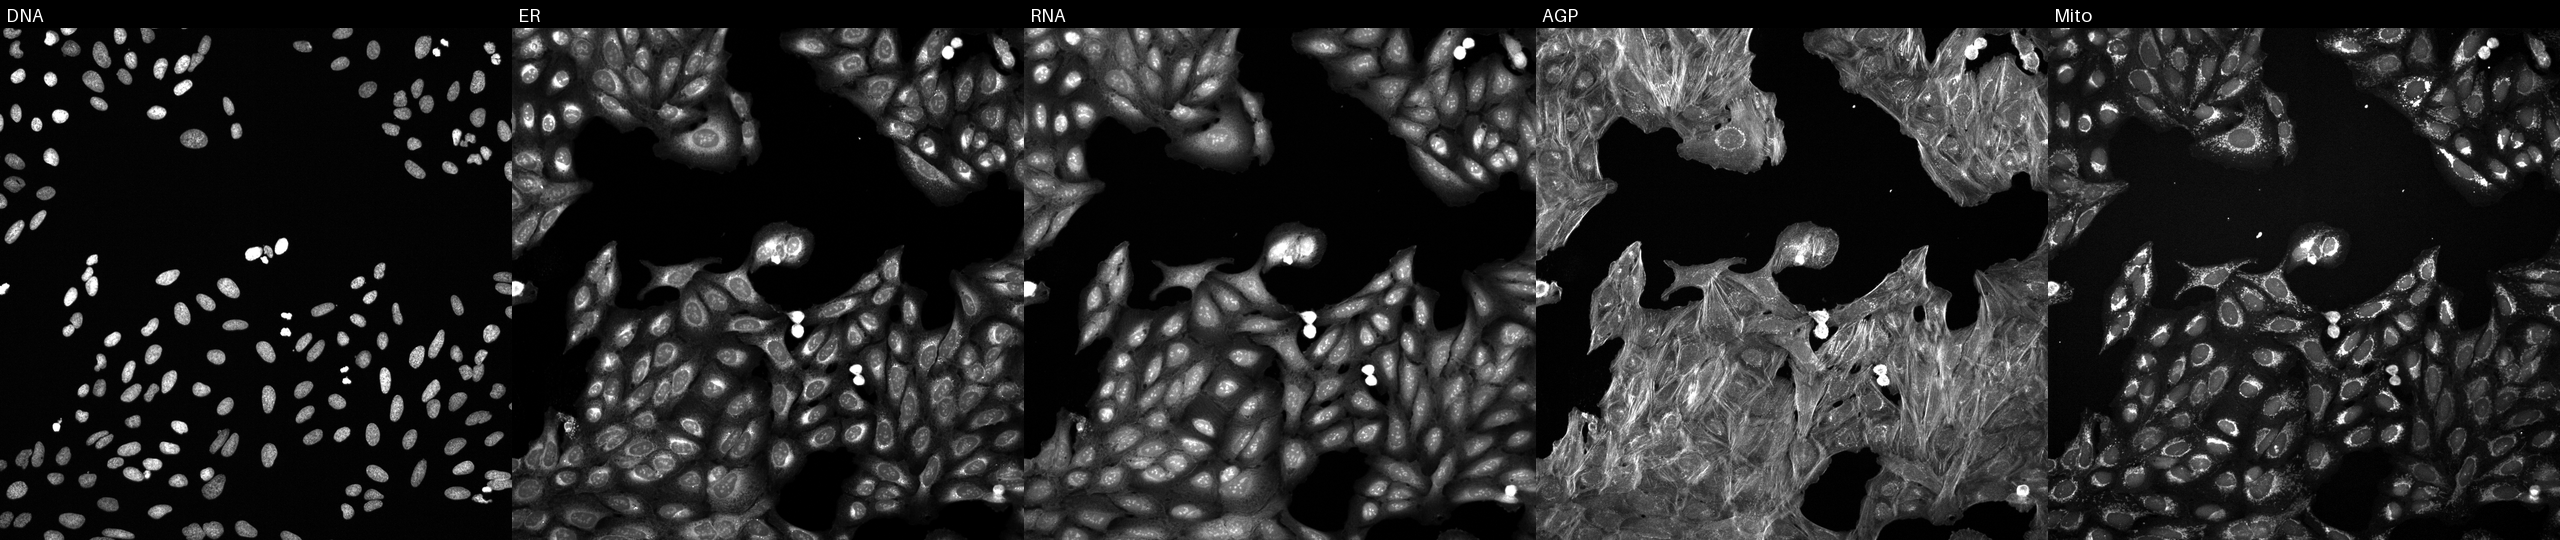
Five-channel Cell Painting image of U2OS cells exposed to DMSO alone as a negative control (JUMP id JCP2022_033924). The five panels, left to right, show Hoechst 33342, concanavalin A, SYTO 14, phalloidin and WGA, MitoTracker.